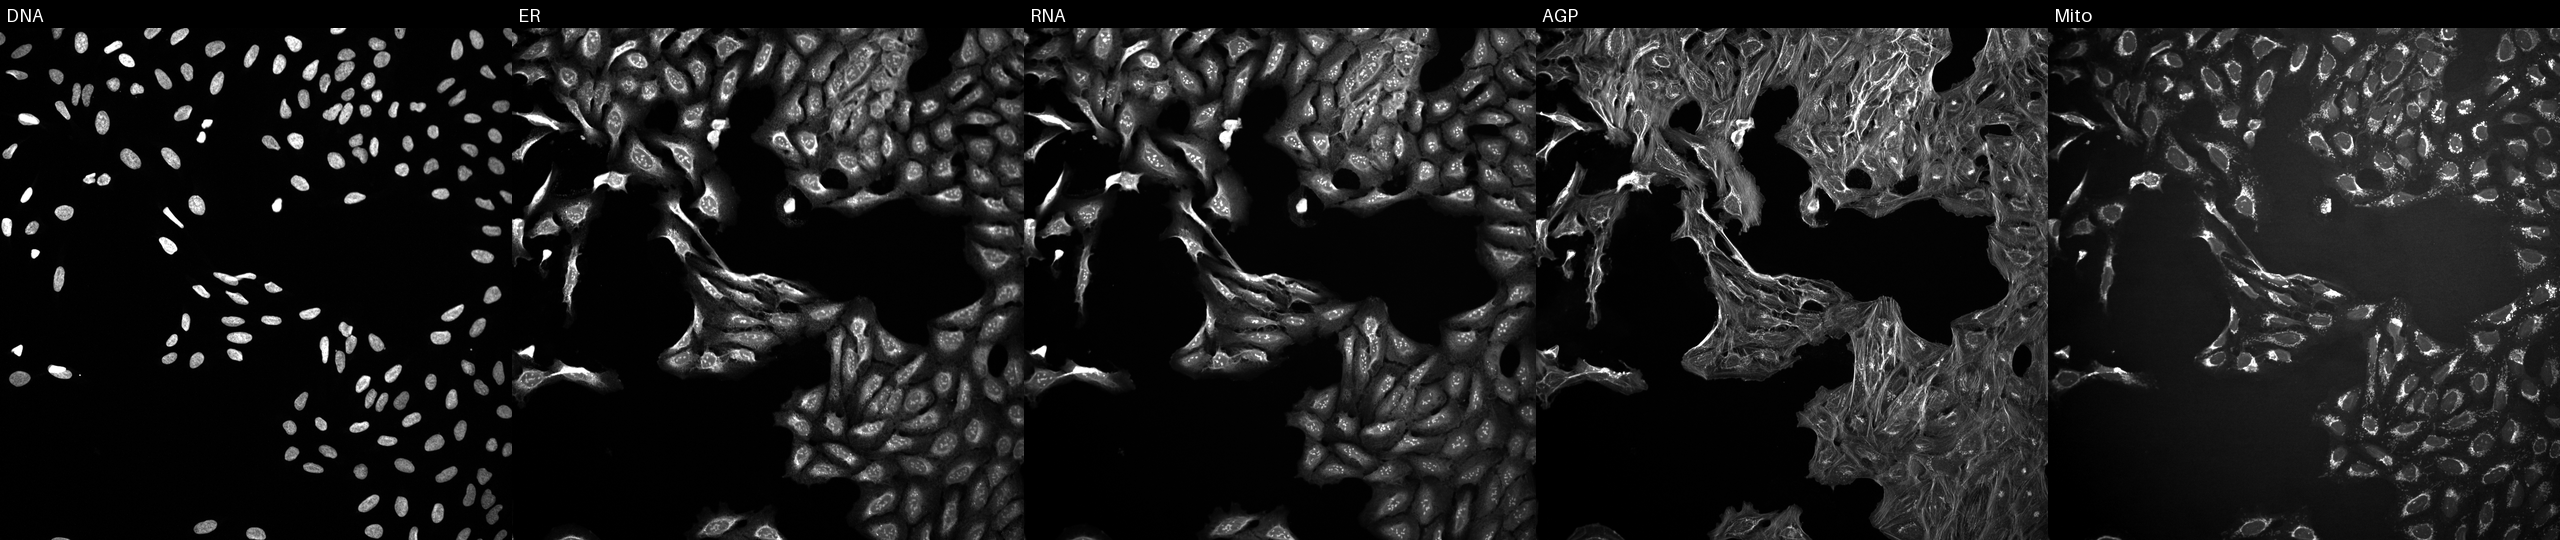
Channels (left→right): DNA (nuclei); ER (endoplasmic reticulum); RNA (nucleoli and cytoplasmic RNA); AGP (actin cytoskeleton, Golgi, and plasma membrane); Mito (mitochondria). U2OS osteosarcoma cells treated with DMSO vehicle only (negative control) (JUMP id JCP2022_033924). Cell Painting assay, JUMP-CP dataset. Source 10, plate Dest210727-153003, well D17.